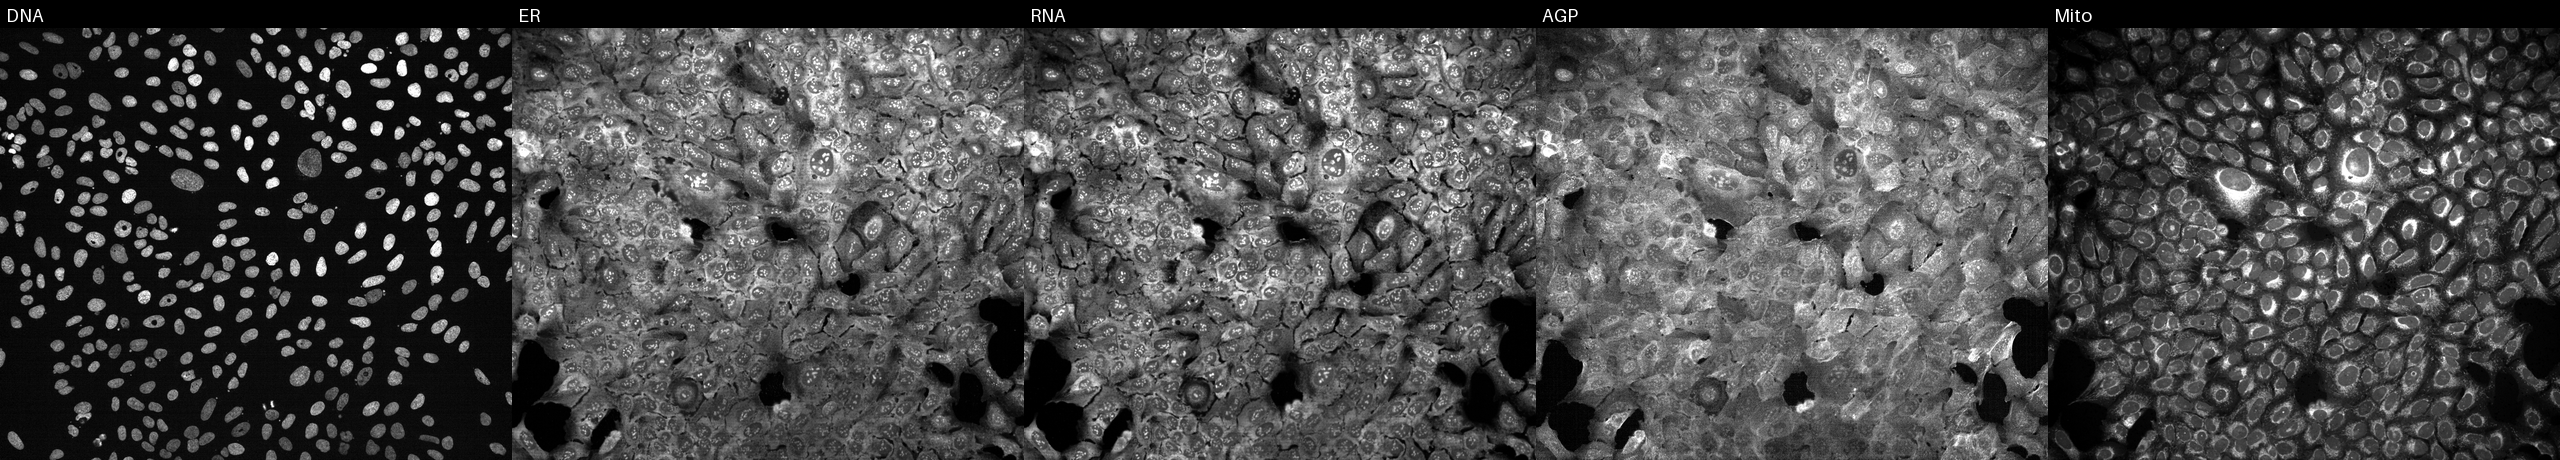
JUMP Cell Painting — CRISPR plate. U2OS cells with SARS knocked out by CRISPR (JUMP id JCP2022_806179). Panels show, left to right, Hoechst 33342, concanavalin A, SYTO 14, phalloidin and WGA, MitoTracker.